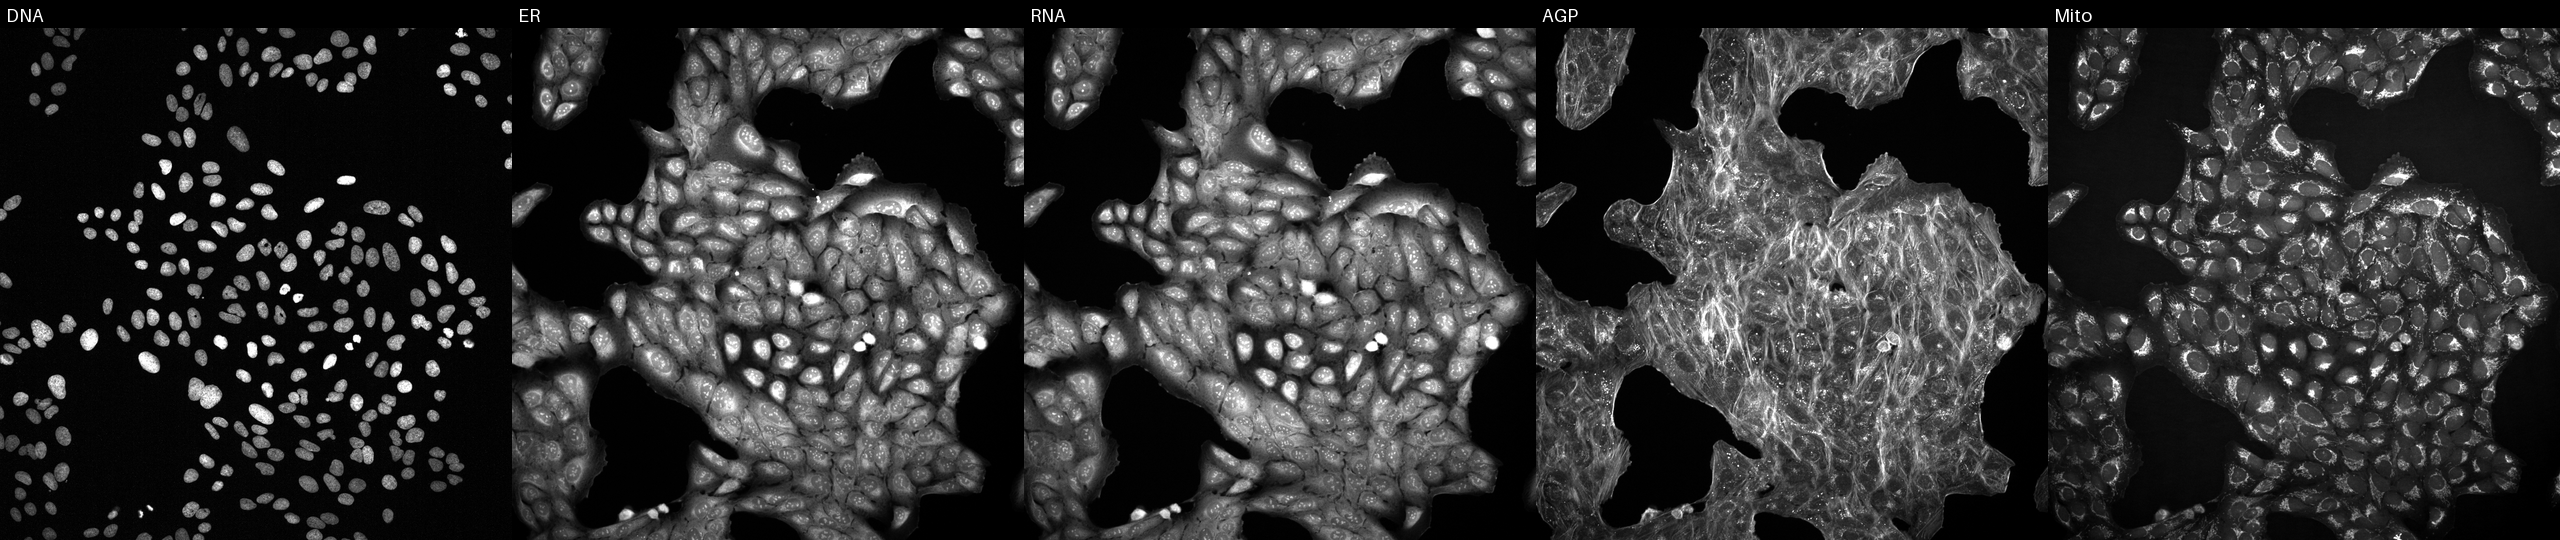
Channels (left→right): DNA (nuclei); ER (endoplasmic reticulum); RNA (nucleoli and cytoplasmic RNA); AGP (actin cytoskeleton, Golgi, and plasma membrane); Mito (mitochondria). U2OS osteosarcoma cells exposed to a small-molecule compound (InChIKey VHRZYQHRBINVLB-UHFFFAOYSA-N) (JUMP id JCP2022_094031). Cell Painting assay, JUMP-CP dataset. Source 2, plate 1053601756, well K11.